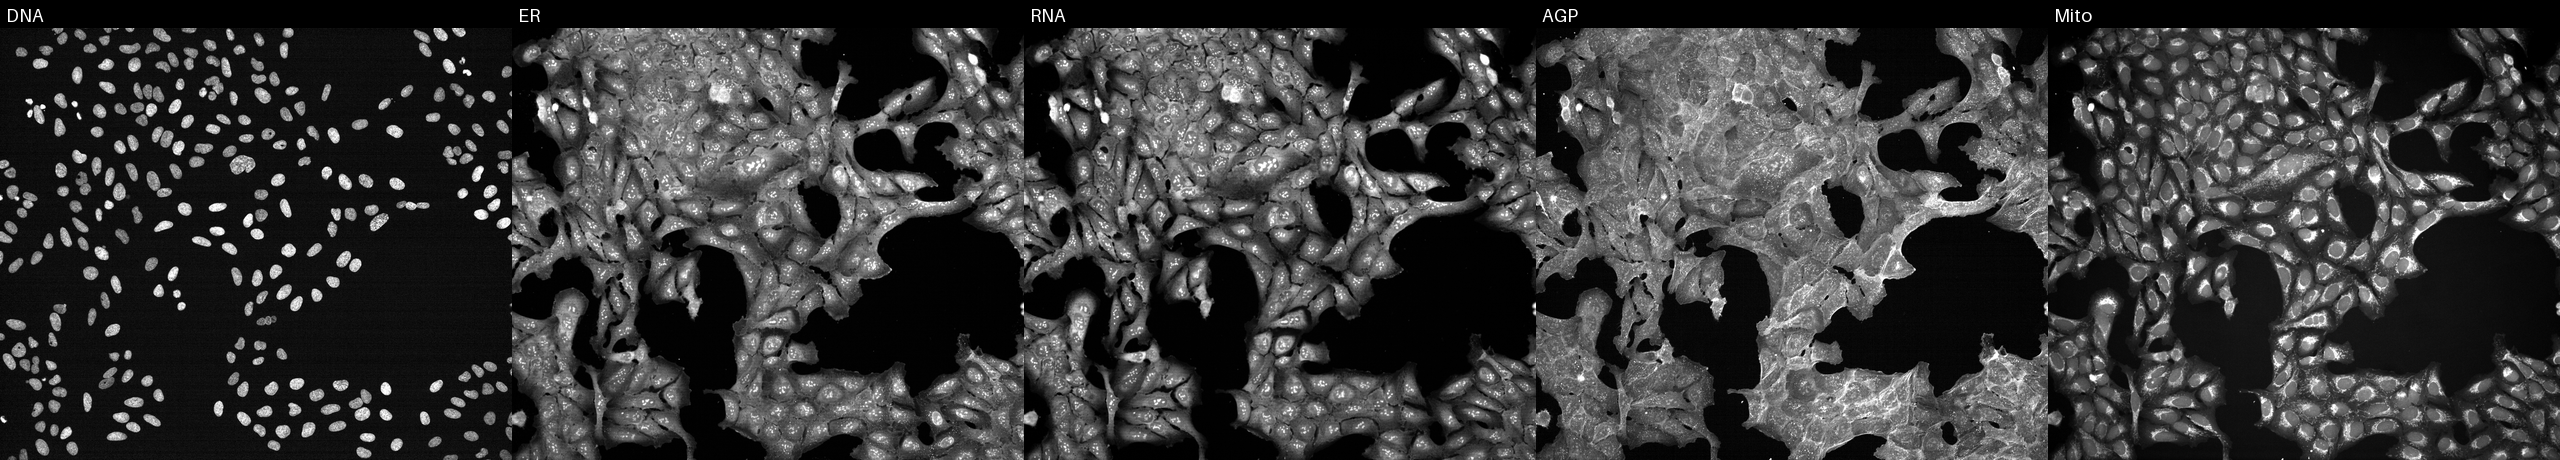
JUMP Cell Painting — TARGET2 plate. U2OS cells perturbed with a small-molecule compound (InChIKey XDFKWGIBQMHSOH-UHFFFAOYSA-N). From left to right: Hoechst 33342, concanavalin A, SYTO 14, phalloidin and WGA, MitoTracker. Source 7, plate CP3-SC1-25, well F08.